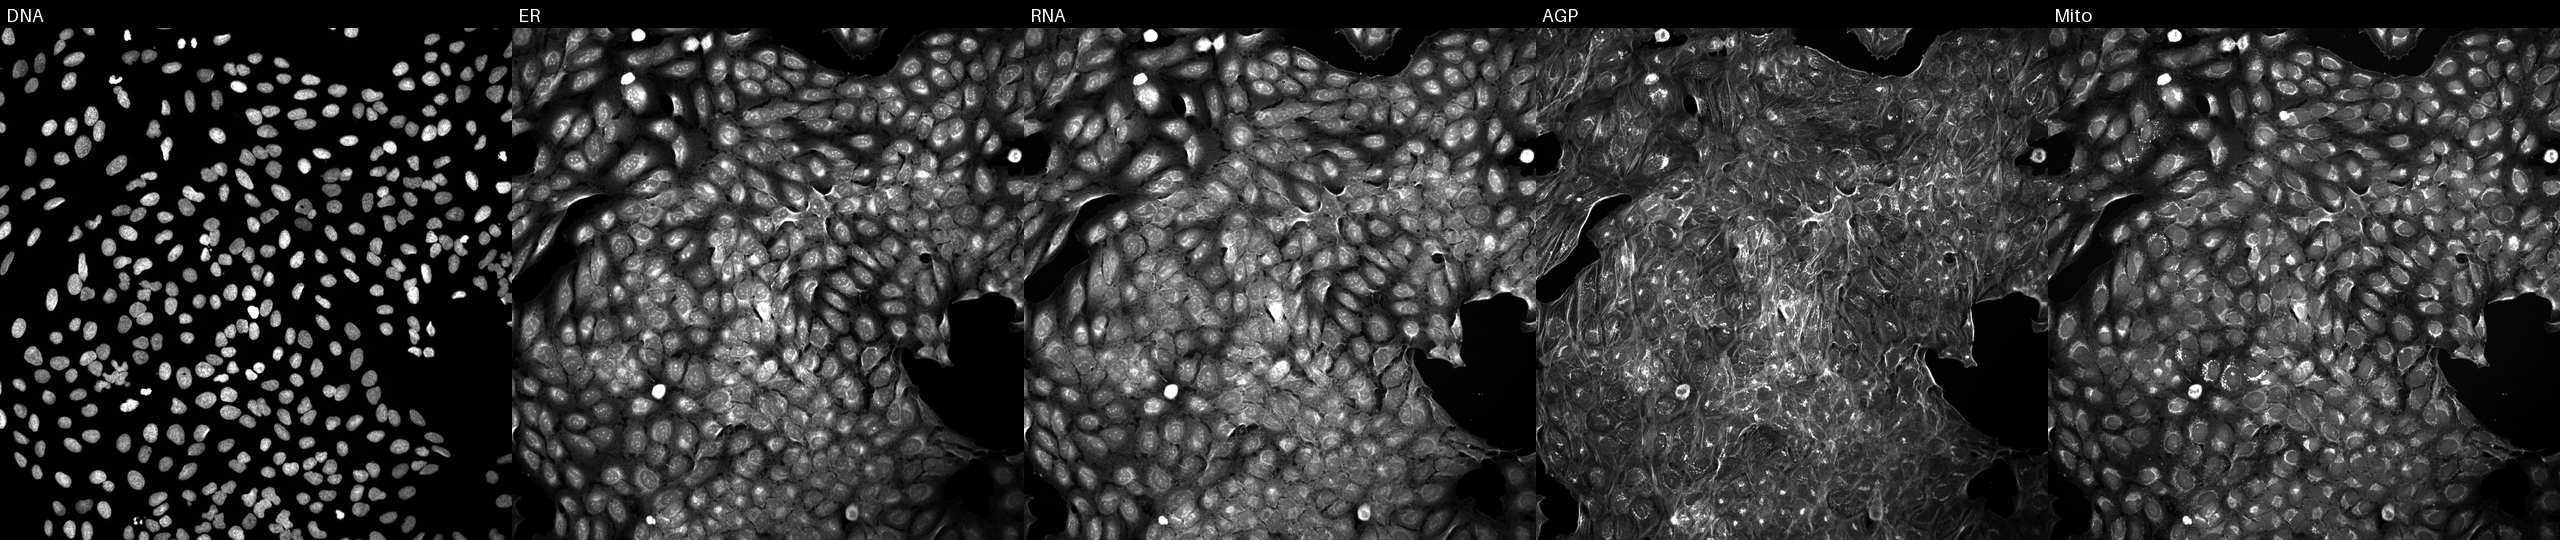
The five panels, left to right, show DNA (nuclei); ER (endoplasmic reticulum); RNA (nucleoli and cytoplasmic RNA); AGP (actin cytoskeleton, Golgi, and plasma membrane); Mito (mitochondria). U2OS osteosarcoma cells perturbed with a small-molecule compound (InChIKey WLBPSPWXZAMISE-UHFFFAOYSA-N). Cell Painting assay, JUMP-CP dataset. Source 5, plate APTJUM105, well K21.